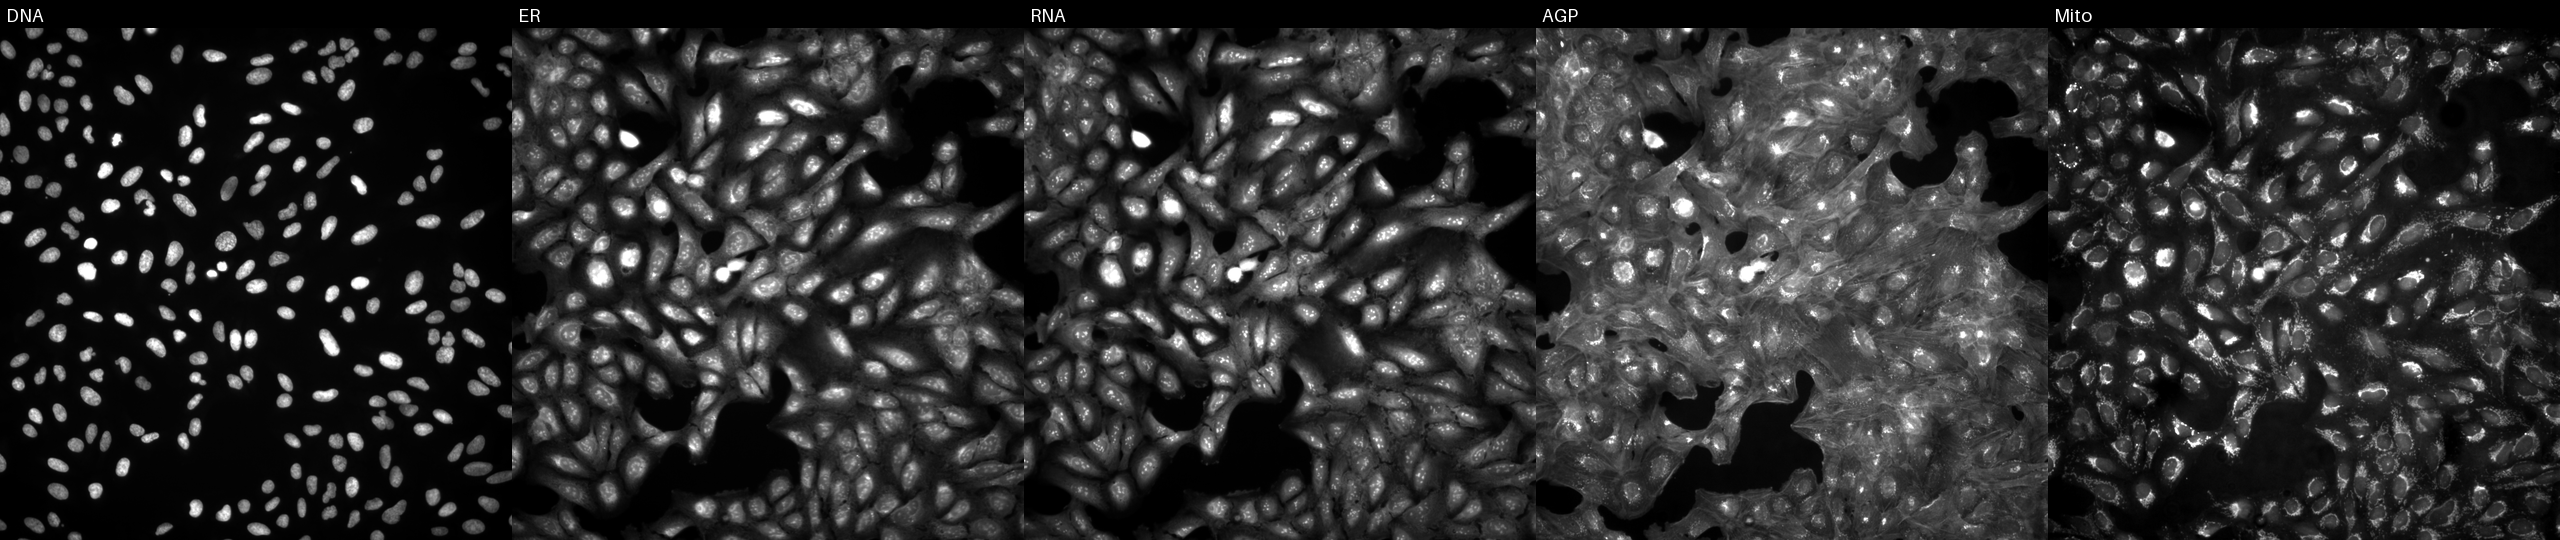
U2OS cells, Cell Painting assay, in an empty control well (no perturbation). From left to right: Hoechst 33342, concanavalin A, SYTO 14, phalloidin and WGA, MitoTracker. Each panel is percentile-stretched 16-bit fluorescence.